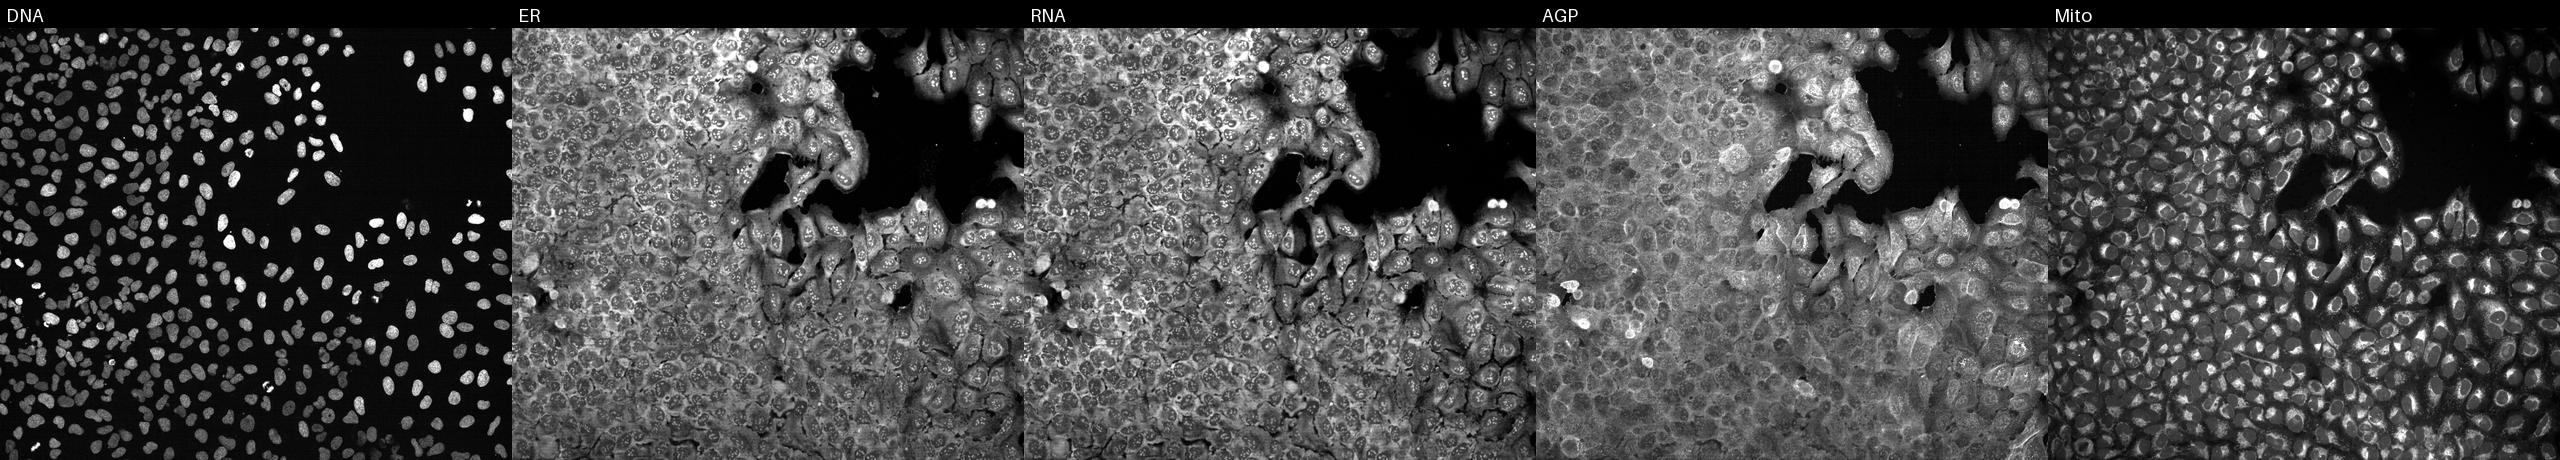
U2OS cells, Cell Painting assay, following CRISPR knockout of GPX3. The five panels, left to right, show DNA (nuclei); ER (endoplasmic reticulum); RNA (nucleoli and cytoplasmic RNA); AGP (actin cytoskeleton, Golgi, and plasma membrane); Mito (mitochondria). Each panel is percentile-stretched 16-bit fluorescence.